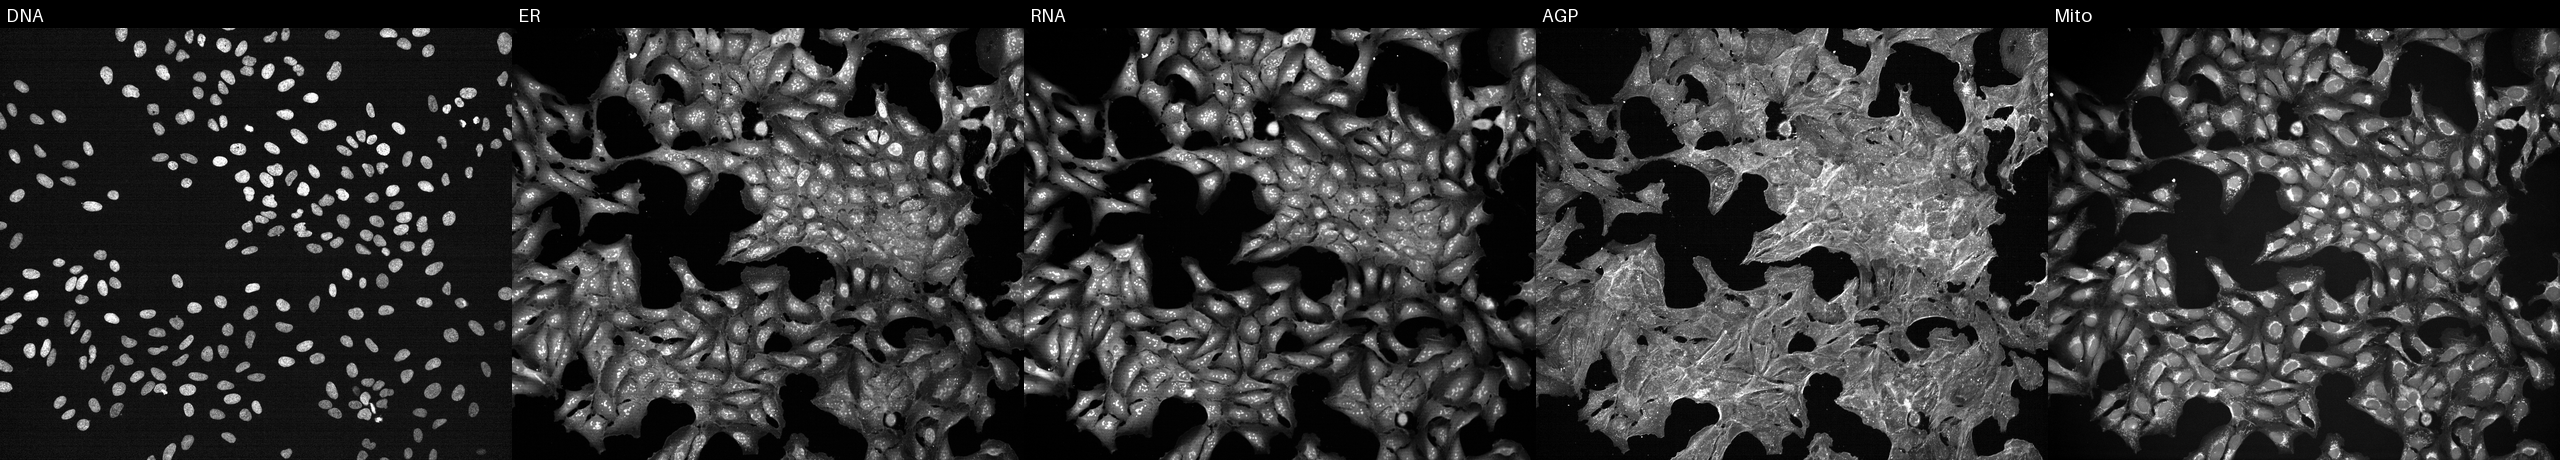
JUMP Cell Painting — TARGET2 plate. U2OS cells exposed to DMSO alone as a negative control (JUMP id JCP2022_033924). The five panels, left to right, show DNA, ER, RNA, AGP, and Mito.